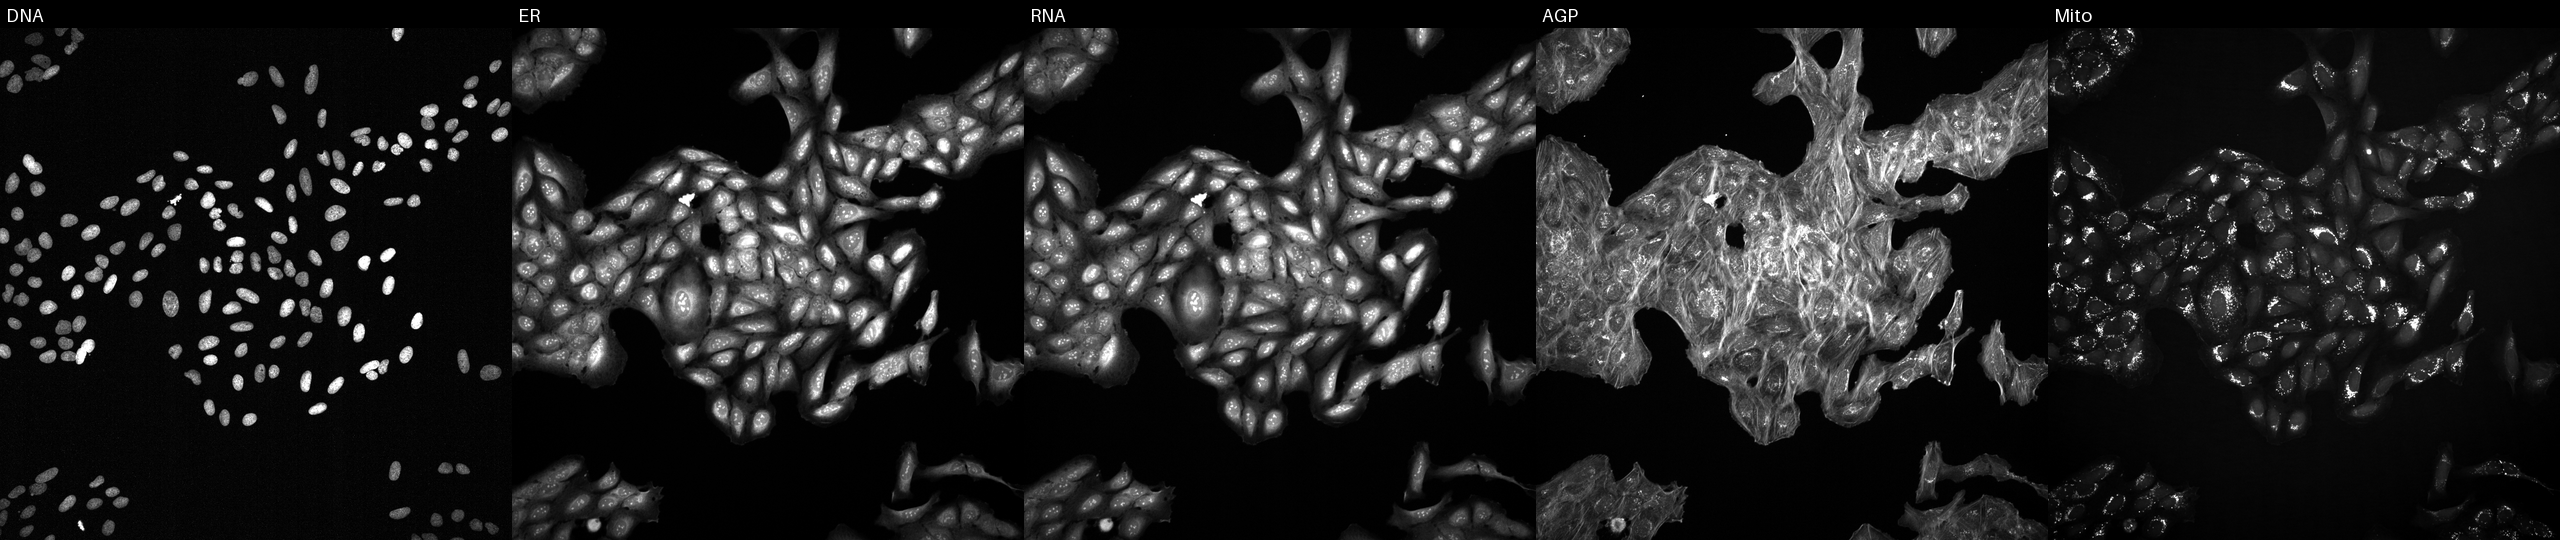
JUMP Cell Painting — TARGET2 plate. U2OS cells treated with a small-molecule compound (JUMP id JCP2022_098688). From left to right: Hoechst 33342, concanavalin A, SYTO 14, phalloidin and WGA, MitoTracker.